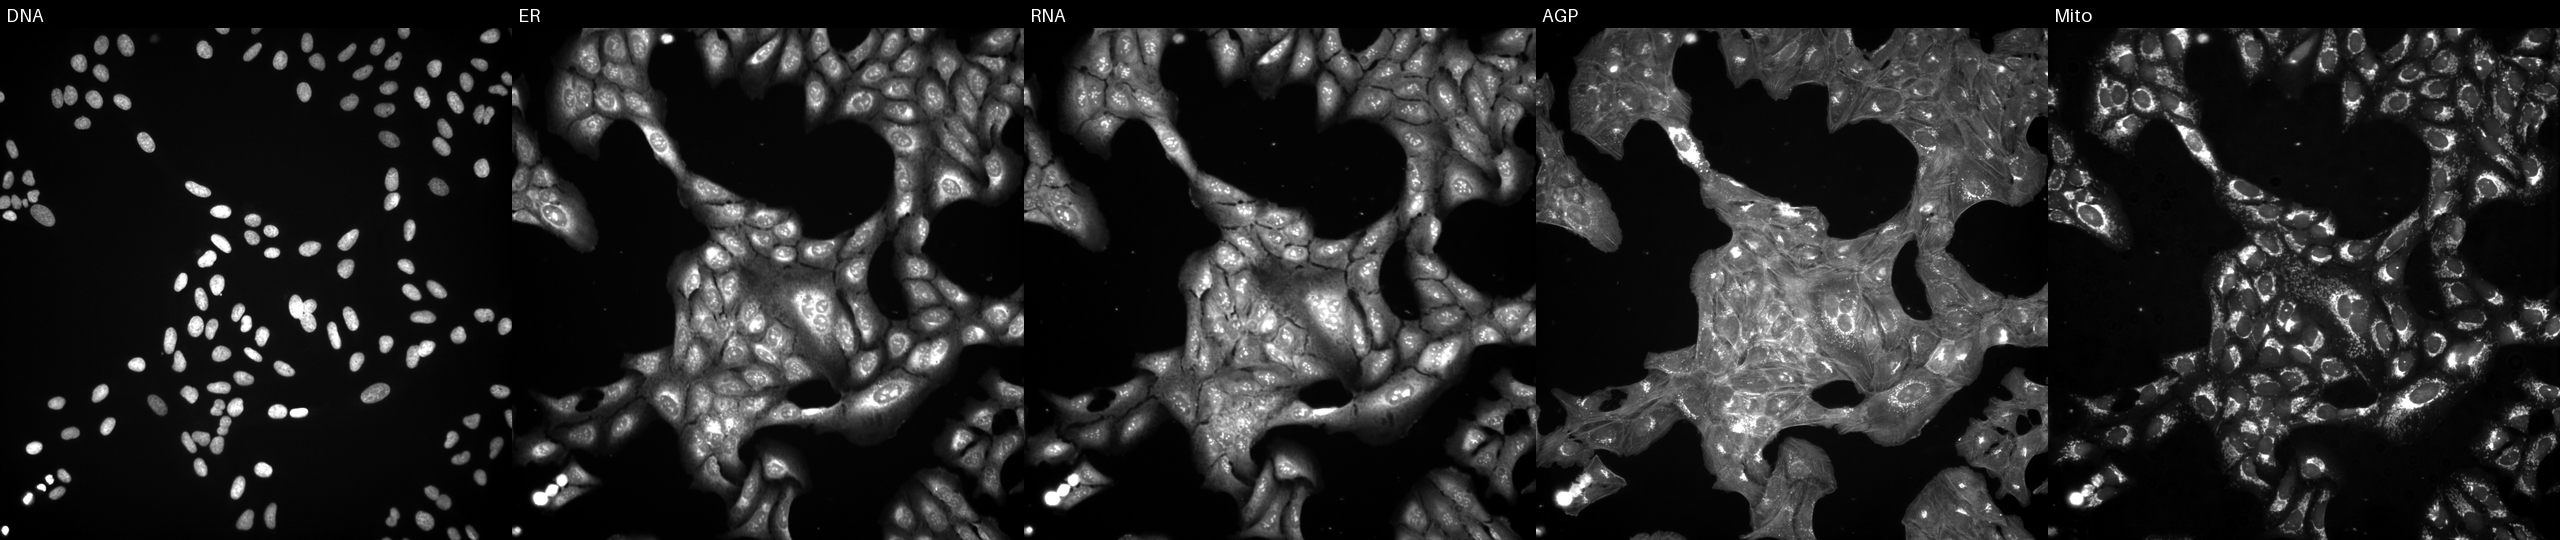
High-content fluorescence microscopy (Cell Painting). Cell line: U2OS. Perturbation: treated with a small-molecule compound (JUMP id JCP2022_113808). Panels show, left to right, Hoechst 33342, concanavalin A, SYTO 14, phalloidin and WGA, MitoTracker.